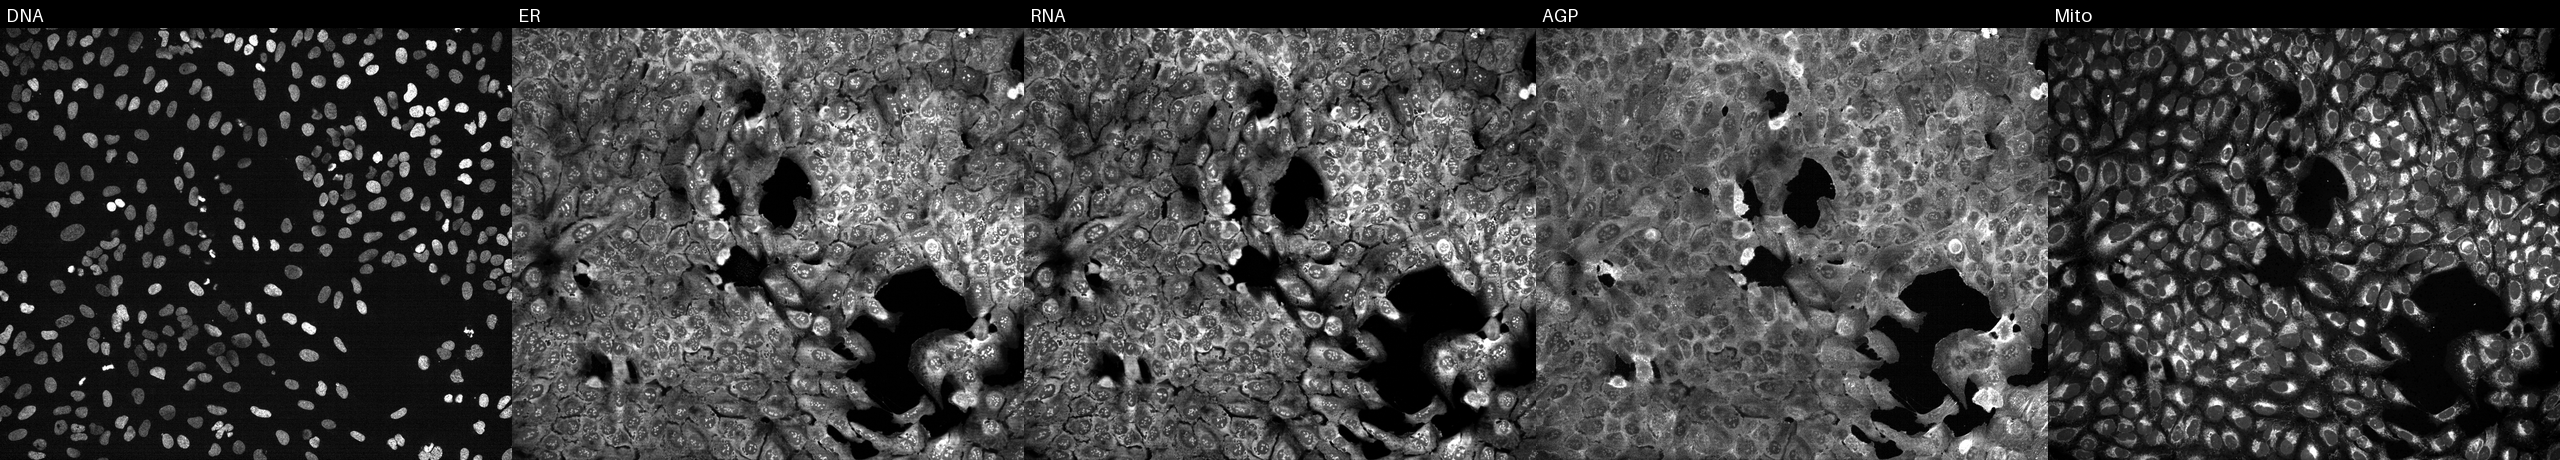
This image strip shows the five Cell Painting channels for a single field of U2OS cells with CES2 knocked out by CRISPR. Channels (left→right): DNA, ER, RNA, AGP, and Mito. Source 13, plate CP-CC9-R3-01, well D10.